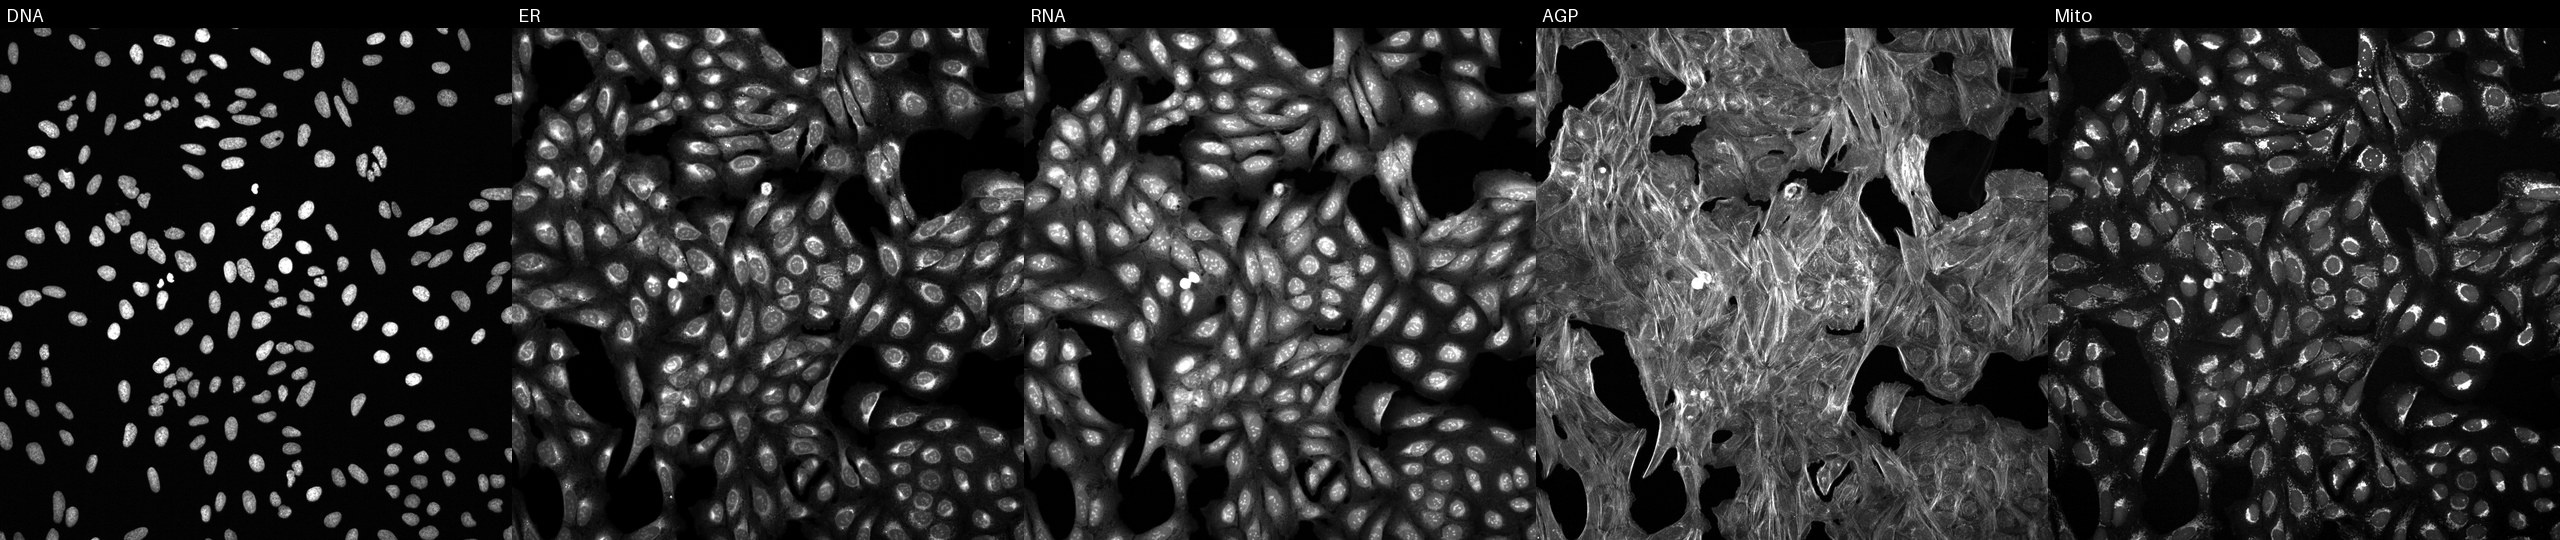
Five-channel Cell Painting image of U2OS cells perturbed with a small-molecule compound (InChIKey ZOEWRXNQQQMMGB-UHFFFAOYSA-N) [SMILES: Cc1cccc(NC(=O)c2cc(C(C)C)n(C3CCS(=O)(=O)C3)n2)c1] (JUMP id JCP2022_114595). From left to right: DNA, ER, RNA, AGP, and Mito. Source 6, plate 110000293082, well H08.